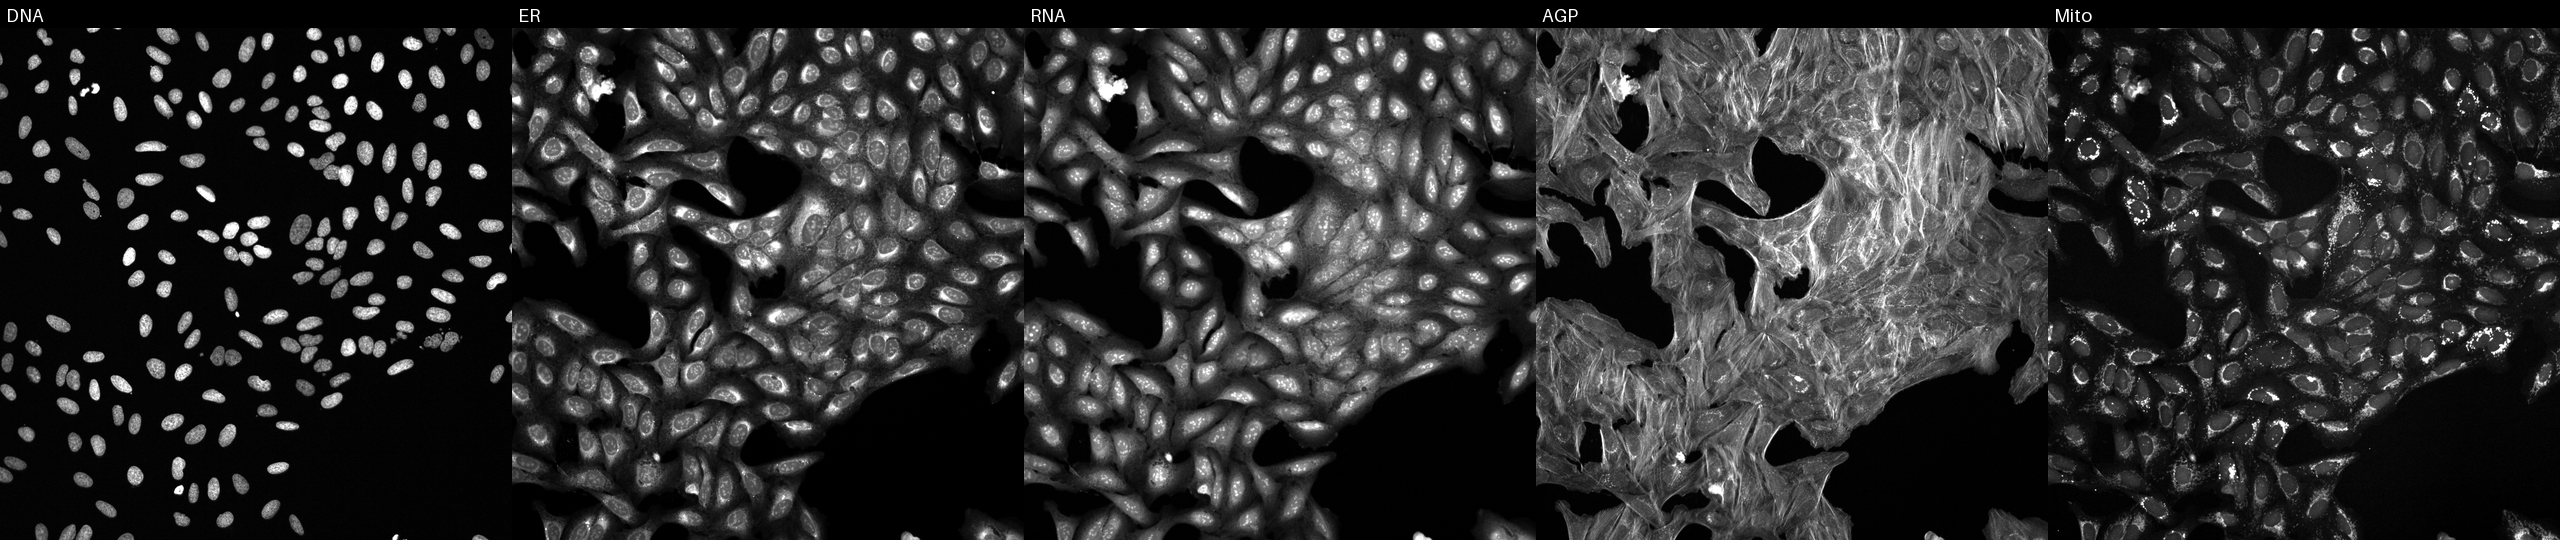
Five-channel Cell Painting image of U2OS cells perturbed with a small-molecule compound (JUMP id JCP2022_027911). Panels show, left to right, Hoechst 33342, concanavalin A, SYTO 14, phalloidin and WGA, MitoTracker.